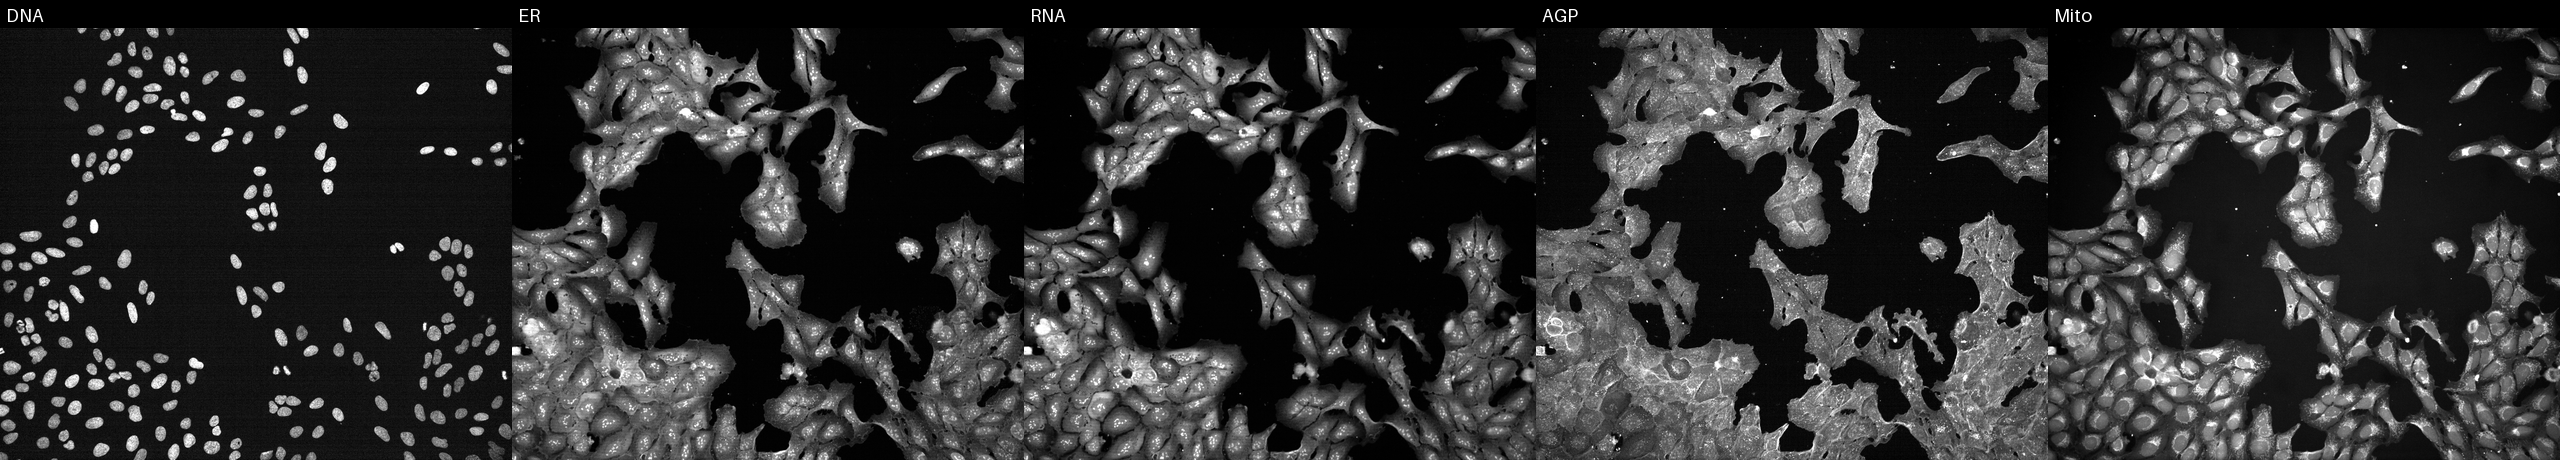
Five-channel Cell Painting image of U2OS cells perturbed with a small-molecule compound. Channels (left→right): Hoechst 33342, concanavalin A, SYTO 14, phalloidin and WGA, MitoTracker. Source 7, plate CP2-SC1-25, well J21.